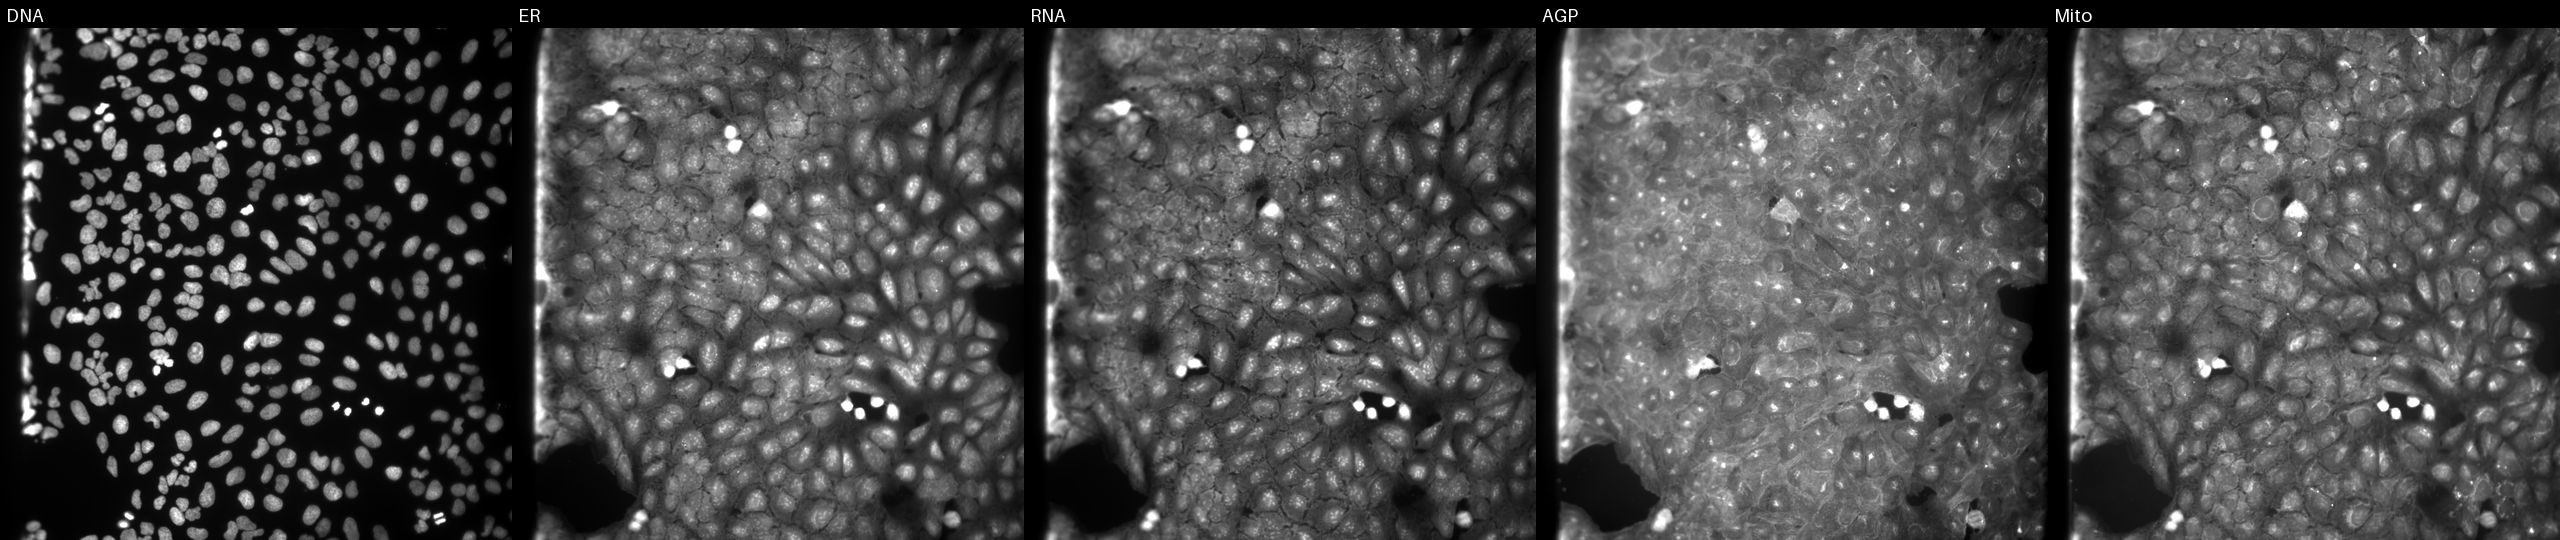
JUMP Cell Painting — COMPOUND plate. U2OS cells exposed to the positive-control compound aloxistatin (JUMP id JCP2022_085227). The five panels, left to right, show DNA, ER, RNA, AGP, and Mito.